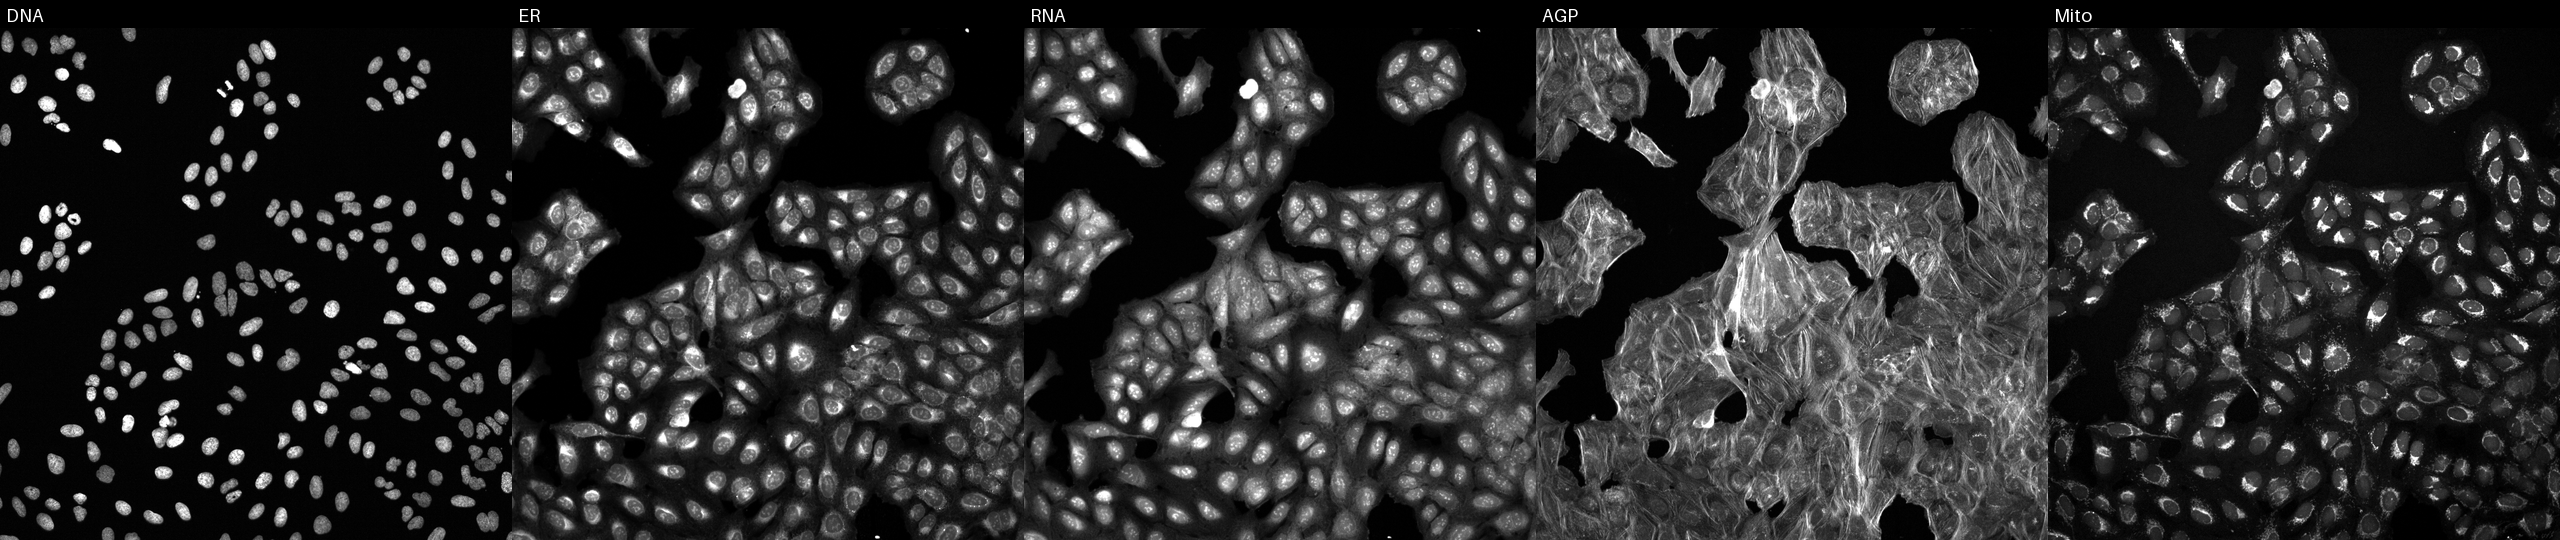
U2OS cells, Cell Painting assay, perturbed with a small-molecule compound. From left to right: DNA (nuclei); ER (endoplasmic reticulum); RNA (nucleoli and cytoplasmic RNA); AGP (actin cytoskeleton, Golgi, and plasma membrane); Mito (mitochondria). Each panel is percentile-stretched 16-bit fluorescence. Source 6, plate 110000293081, well F02.